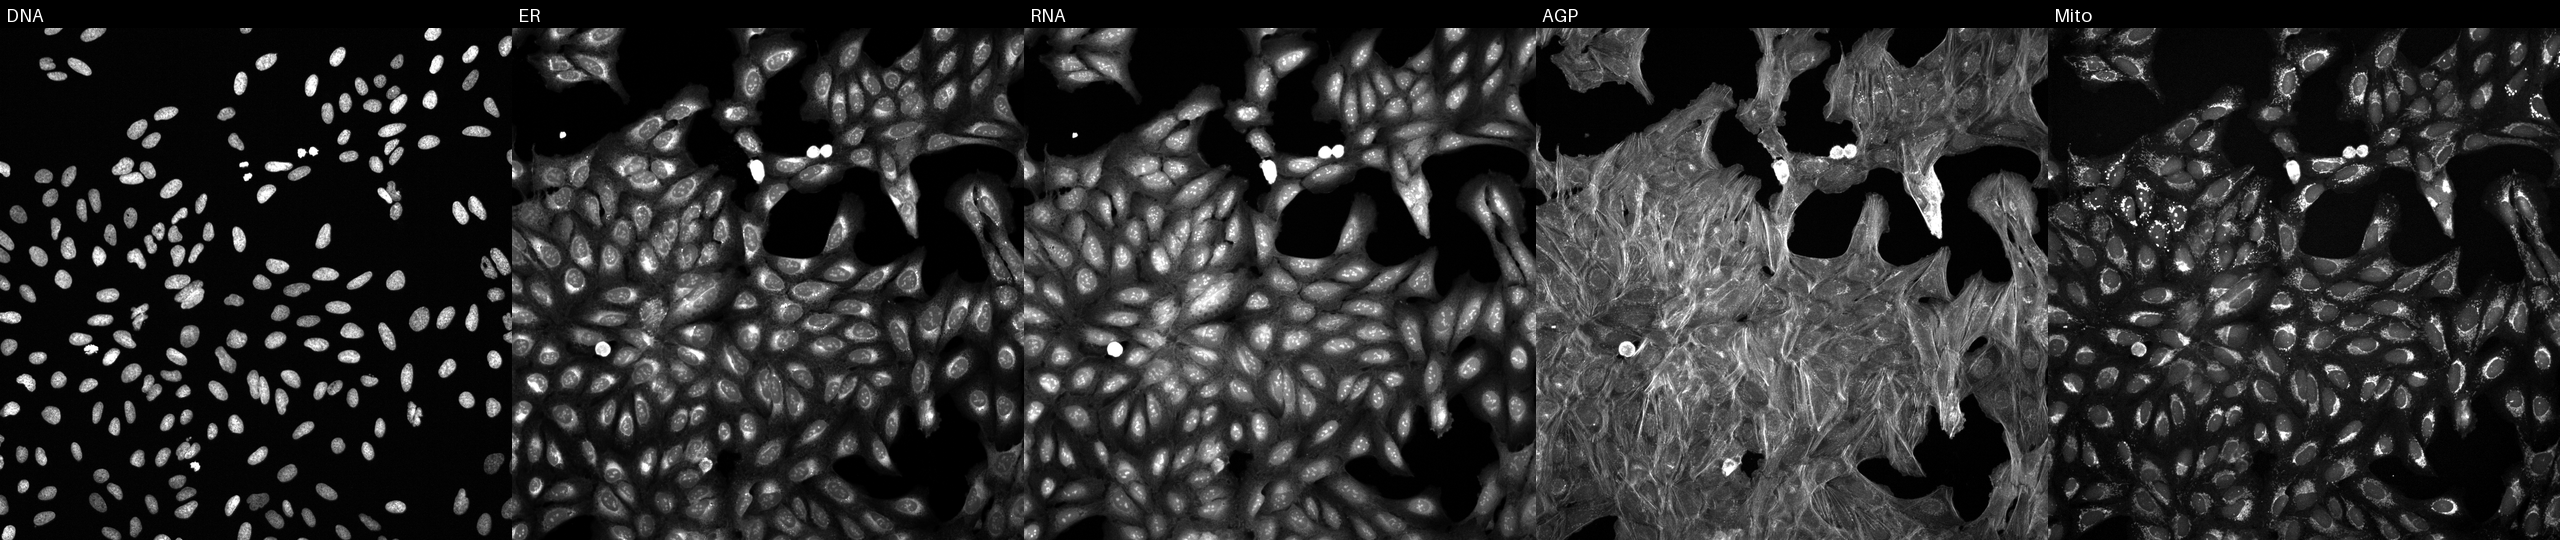
U2OS cells, Cell Painting assay, perturbed with a small-molecule compound [SMILES: CCc1ccccc1NC(=O)c1nc2nc(C)cc(C(F)F)n2n1]. Panels show, left to right, DNA, ER, RNA, AGP, and Mito. Each panel is percentile-stretched 16-bit fluorescence. Source 6, plate 110000293082, well M06.